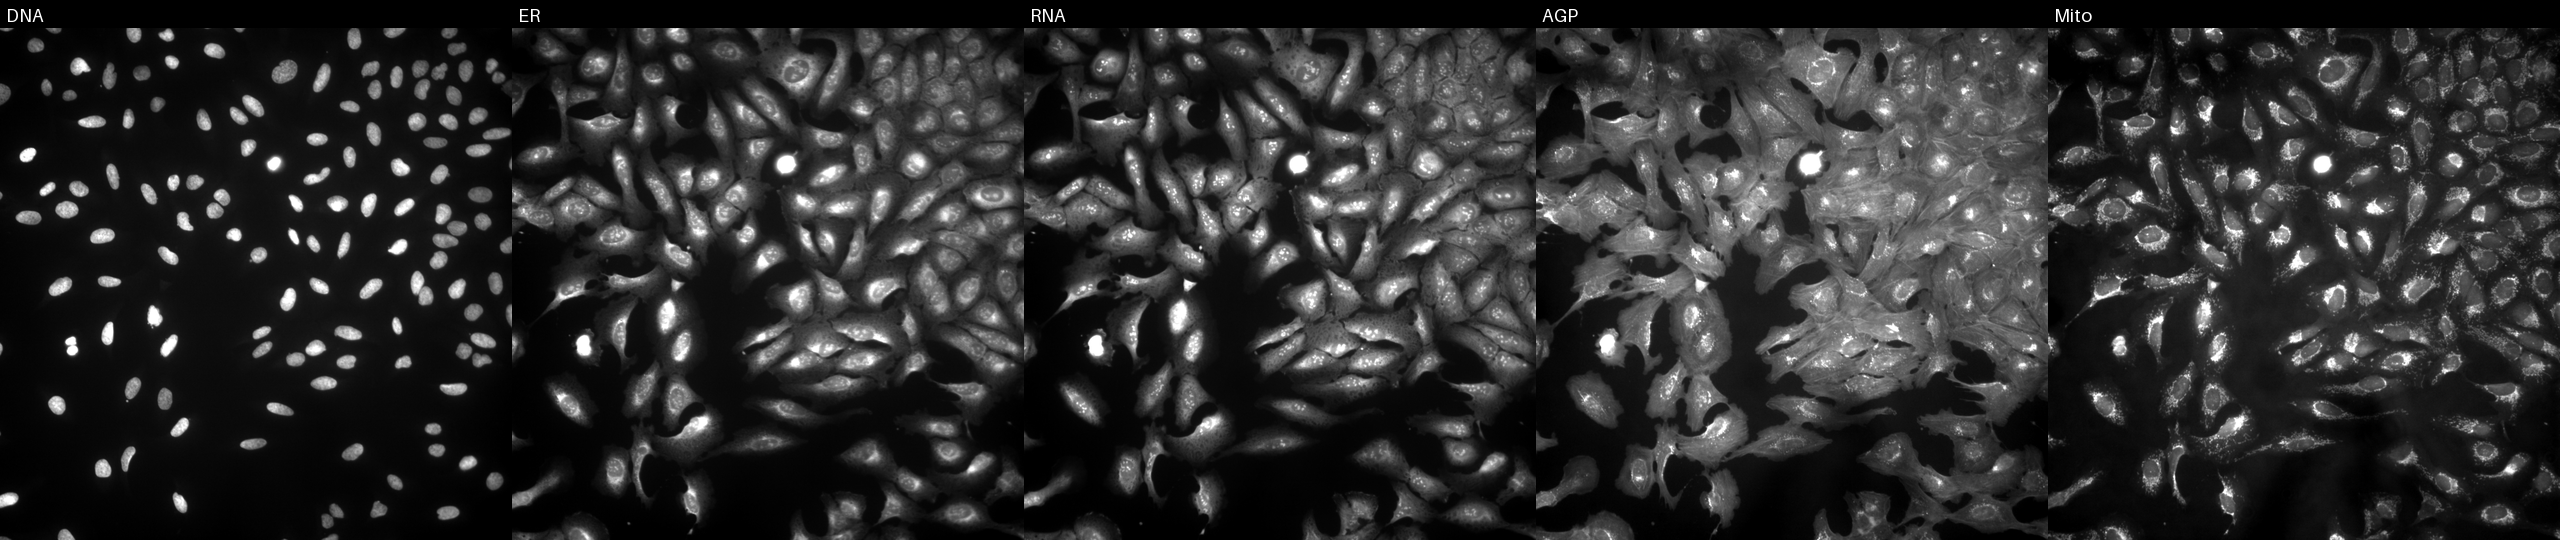
This image strip shows the five Cell Painting channels for a single field of U2OS cells overexpressing WDR41 via ORF transduction. From left to right: DNA (nuclei); ER (endoplasmic reticulum); RNA (nucleoli and cytoplasmic RNA); AGP (actin cytoskeleton, Golgi, and plasma membrane); Mito (mitochondria).